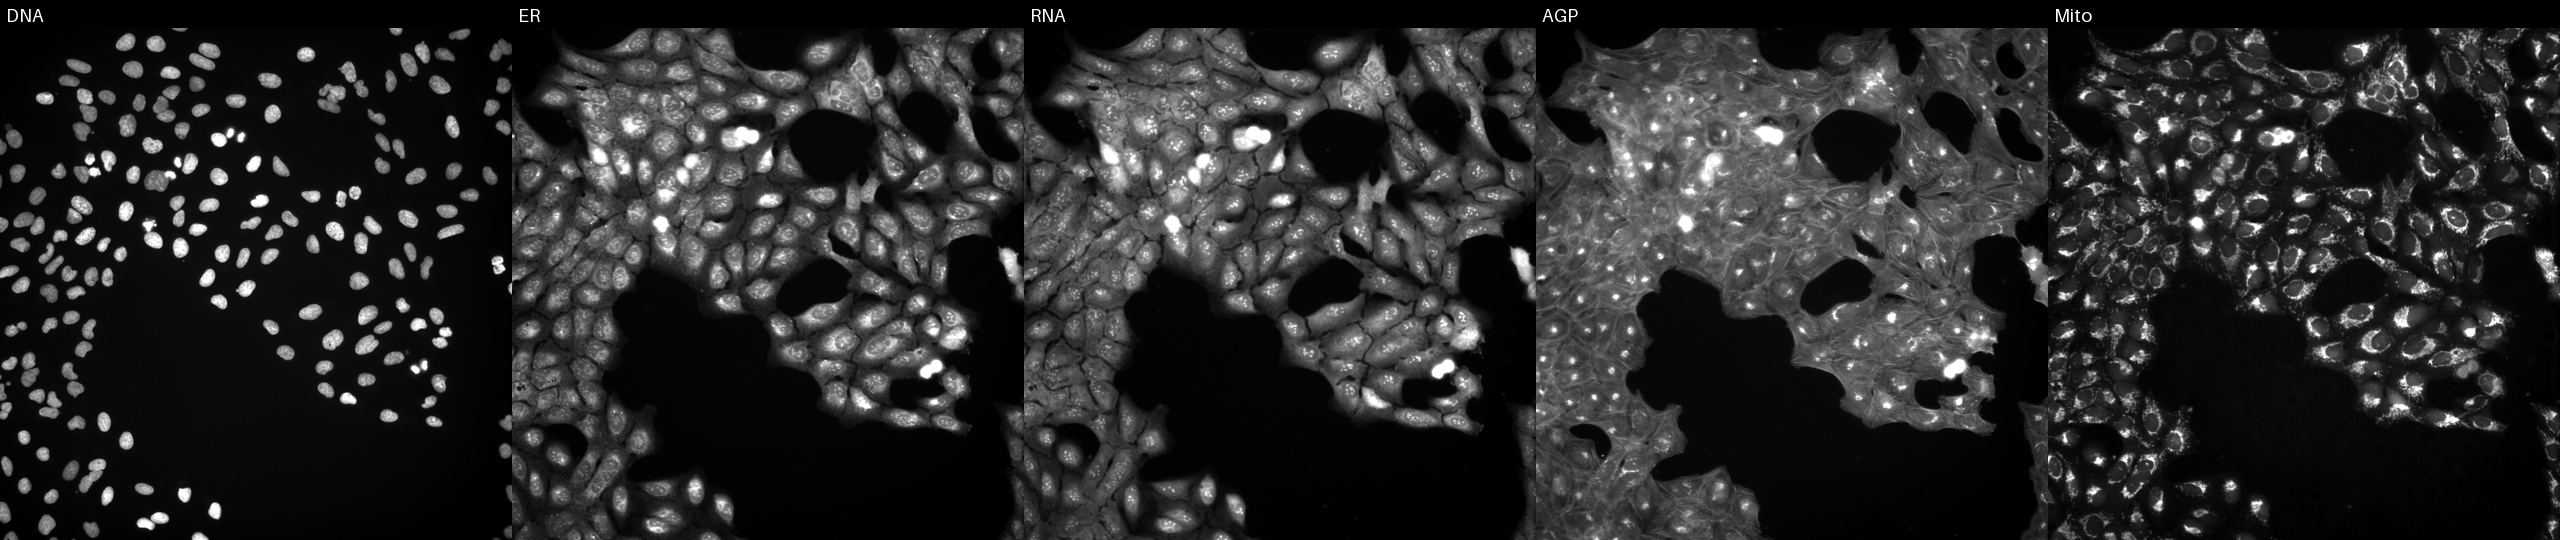
The five panels, left to right, show DNA, ER, RNA, AGP, and Mito. U2OS osteosarcoma cells in an empty control well (no perturbation) (JUMP id JCP2022_999999). Cell Painting assay, JUMP-CP dataset. Source 3, plate BR5867b3, well H09.